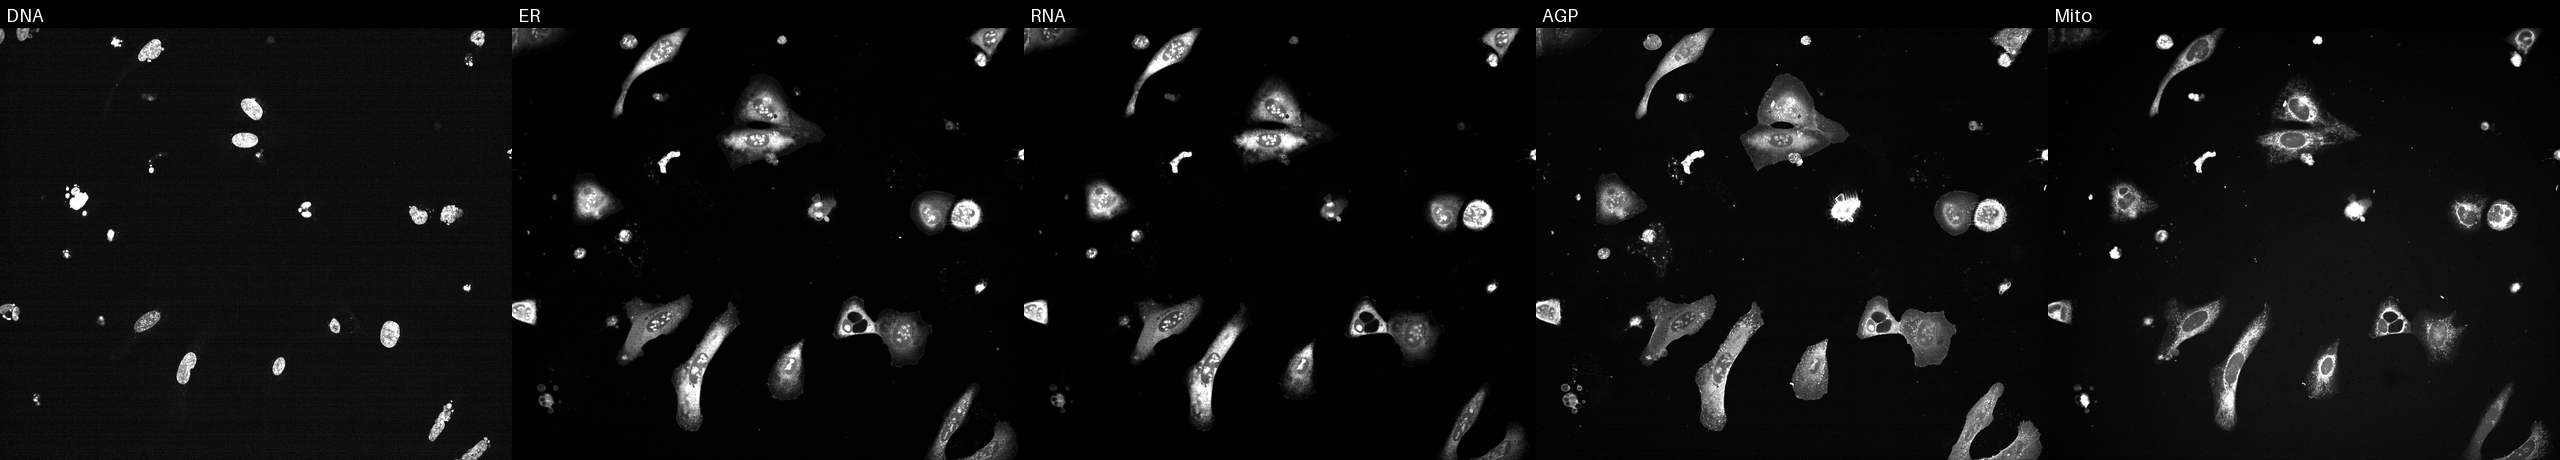
Channels (left→right): DNA (nuclei); ER (endoplasmic reticulum); RNA (nucleoli and cytoplasmic RNA); AGP (actin cytoskeleton, Golgi, and plasma membrane); Mito (mitochondria). U2OS osteosarcoma cells with PLK1 knocked out by CRISPR (positive control). Cell Painting assay, JUMP-CP dataset.